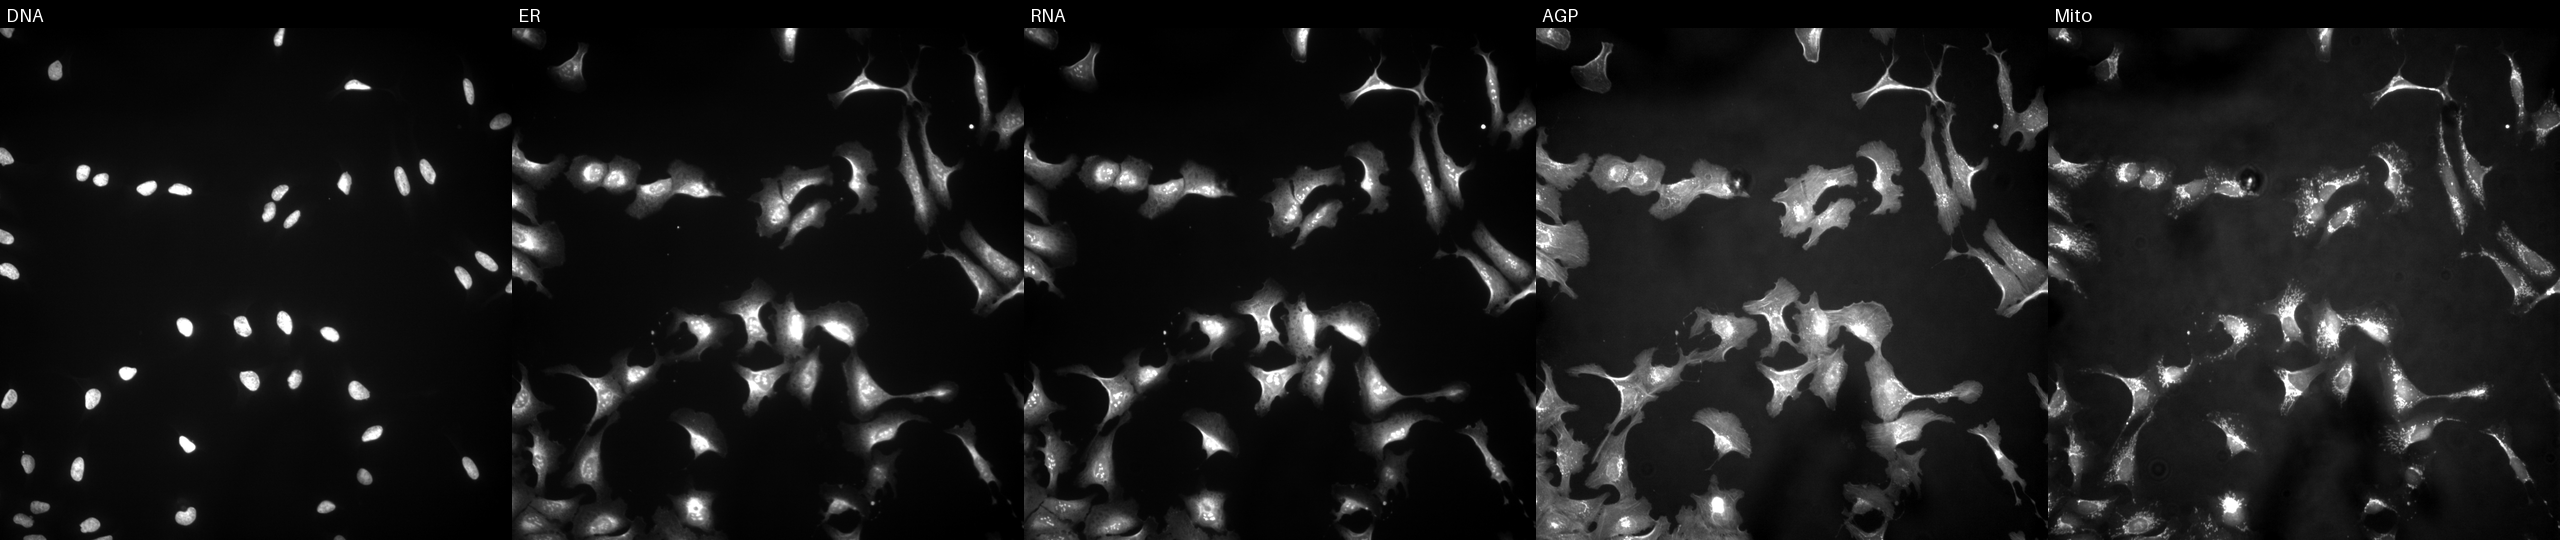
JUMP Cell Painting — ORF plate. U2OS cells transduced with an ORF construct for CCZ1B (JUMP id JCP2022_904924). Channels (left→right): Hoechst 33342, concanavalin A, SYTO 14, phalloidin and WGA, MitoTracker.